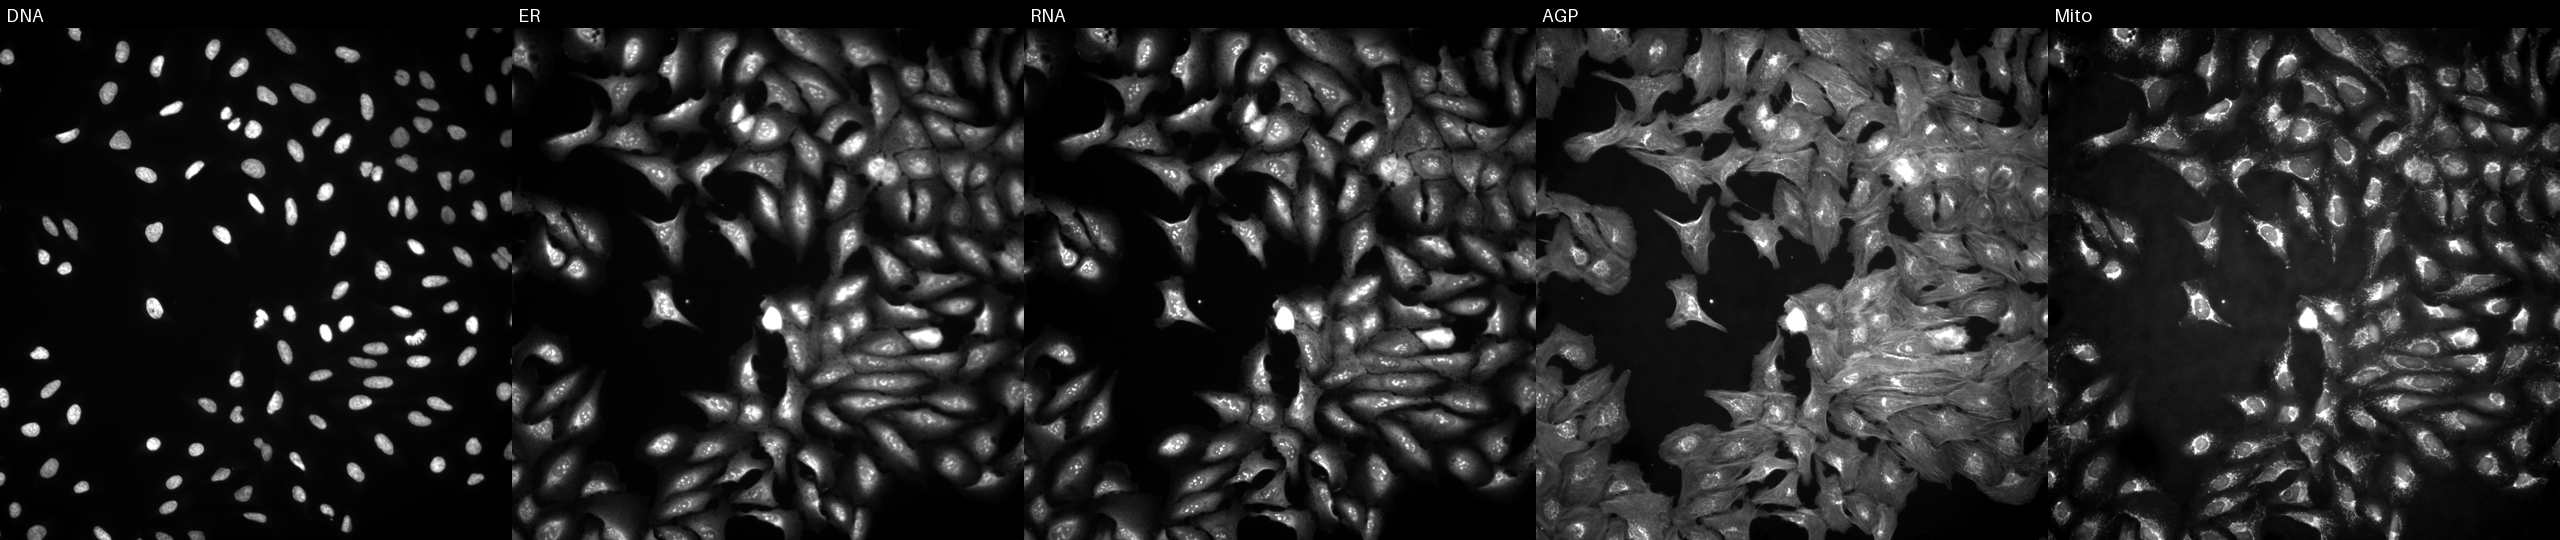
Five-channel Cell Painting image of U2OS cells overexpressing TMSB4X via ORF transduction (JUMP id JCP2022_910438). The five panels, left to right, show DNA (nuclei); ER (endoplasmic reticulum); RNA (nucleoli and cytoplasmic RNA); AGP (actin cytoskeleton, Golgi, and plasma membrane); Mito (mitochondria).